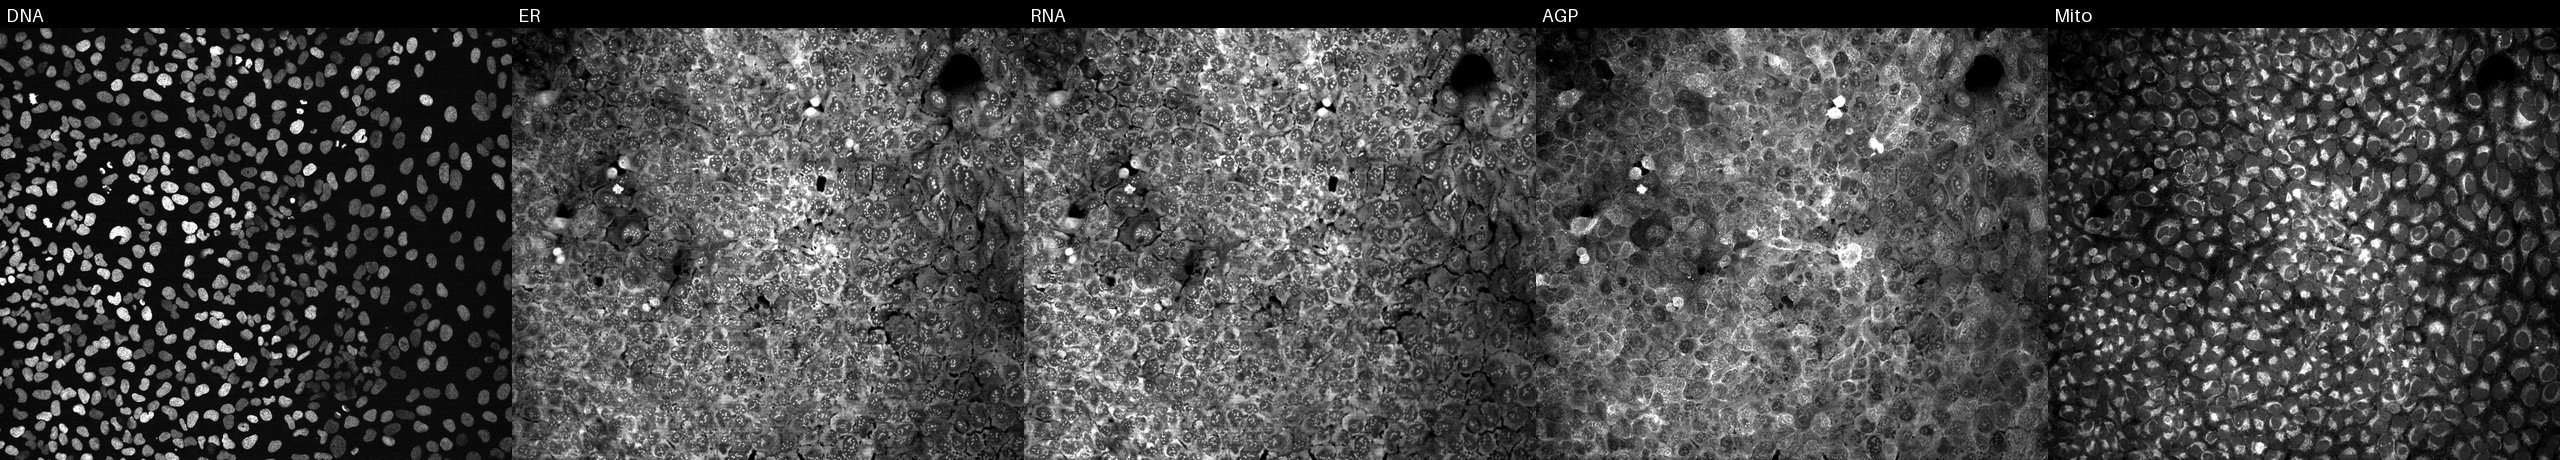
Five-channel Cell Painting image of U2OS cells exposed to DMSO alone as a negative control. Panels show, left to right, DNA (nuclei); ER (endoplasmic reticulum); RNA (nucleoli and cytoplasmic RNA); AGP (actin cytoskeleton, Golgi, and plasma membrane); Mito (mitochondria).